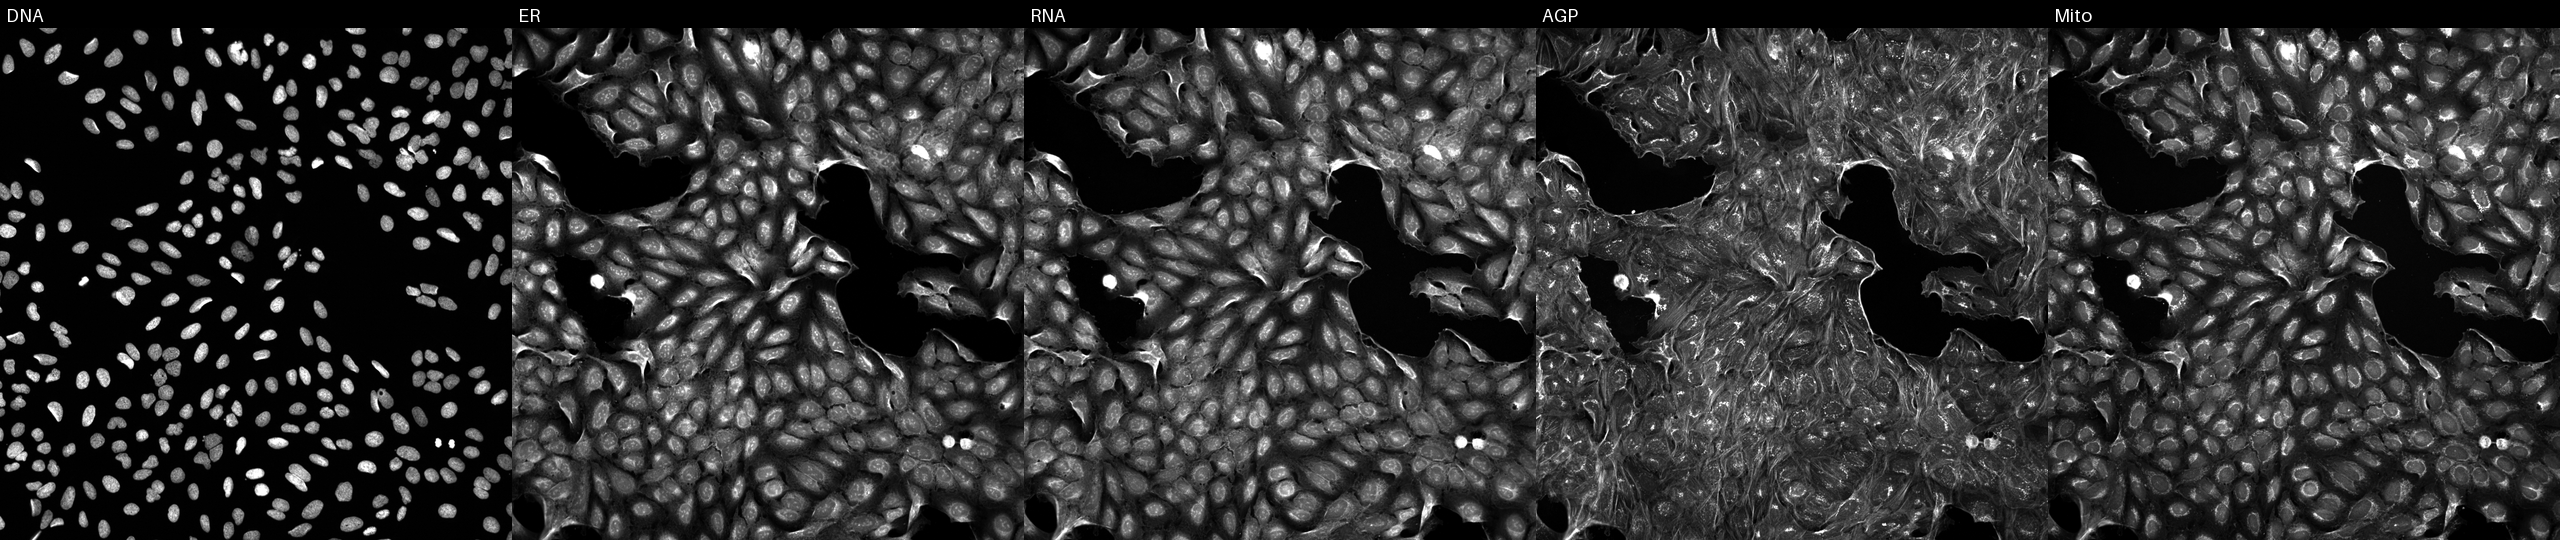
Five-channel Cell Painting image of U2OS cells perturbed with a small-molecule compound. The five panels, left to right, show Hoechst 33342, concanavalin A, SYTO 14, phalloidin and WGA, MitoTracker. Source 5, plate APTJUM106, well M05.